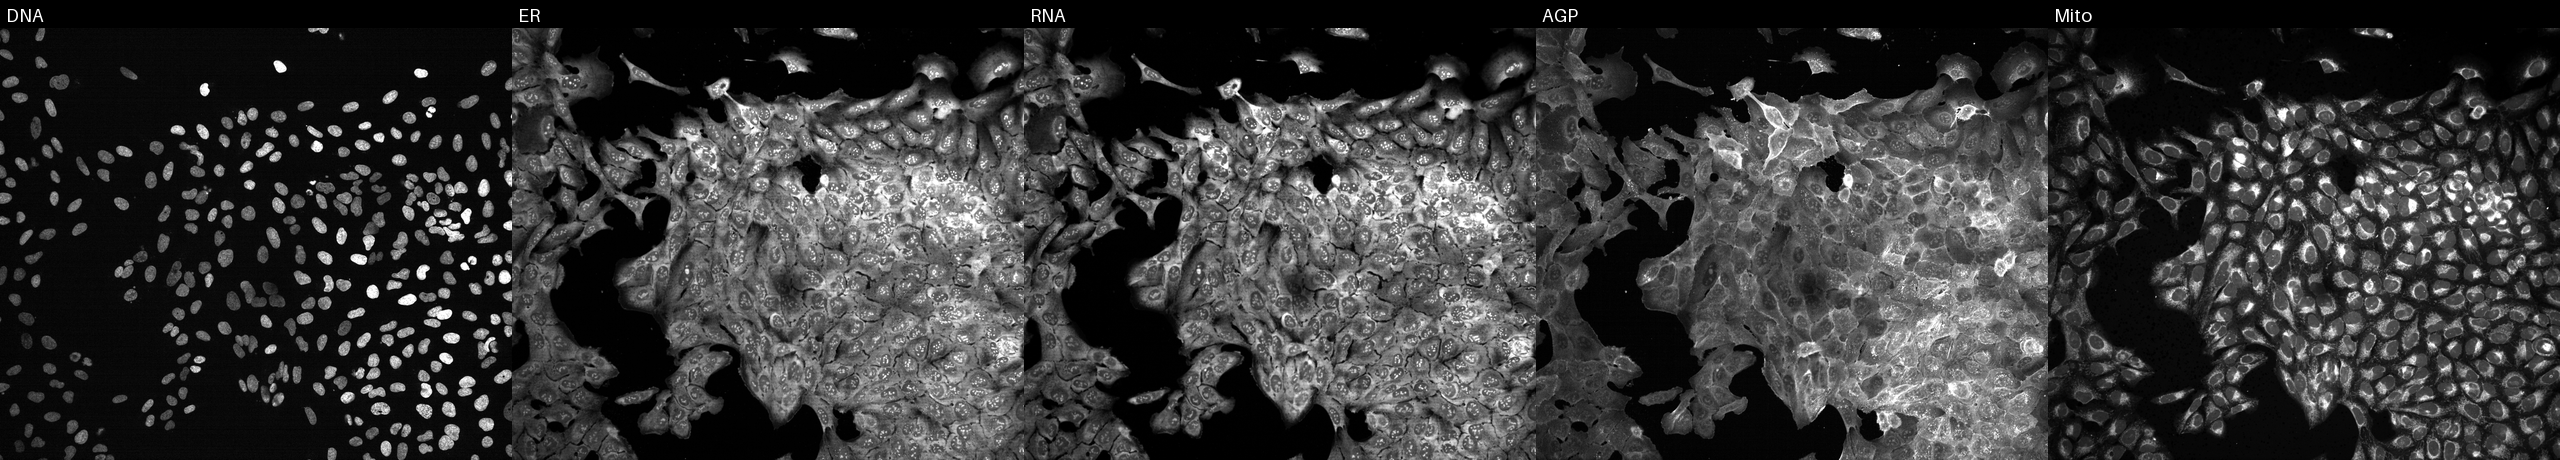
The five panels, left to right, show DNA, ER, RNA, AGP, and Mito. U2OS osteosarcoma cells CRISPR-edited to disrupt PCSK1 (JUMP id JCP2022_804966). Cell Painting assay, JUMP-CP dataset.